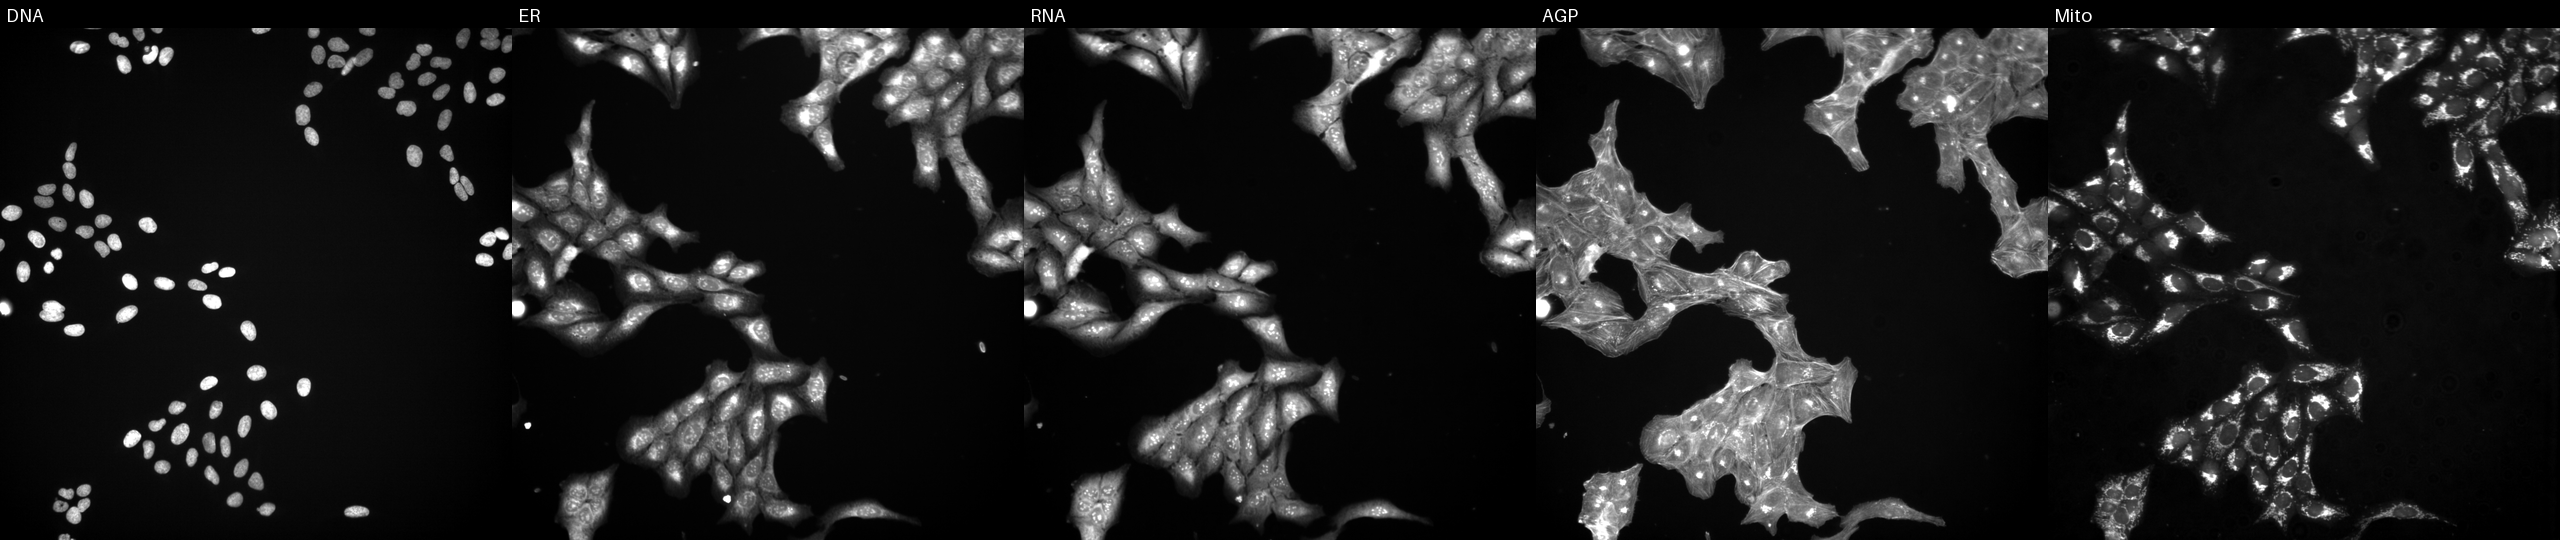
This image strip shows the five Cell Painting channels for a single field of U2OS cells treated with a small-molecule compound (InChIKey GYYRMJMXXLJZAB-UHFFFAOYSA-N) (JUMP id JCP2022_028645). The five panels, left to right, show DNA, ER, RNA, AGP, and Mito.